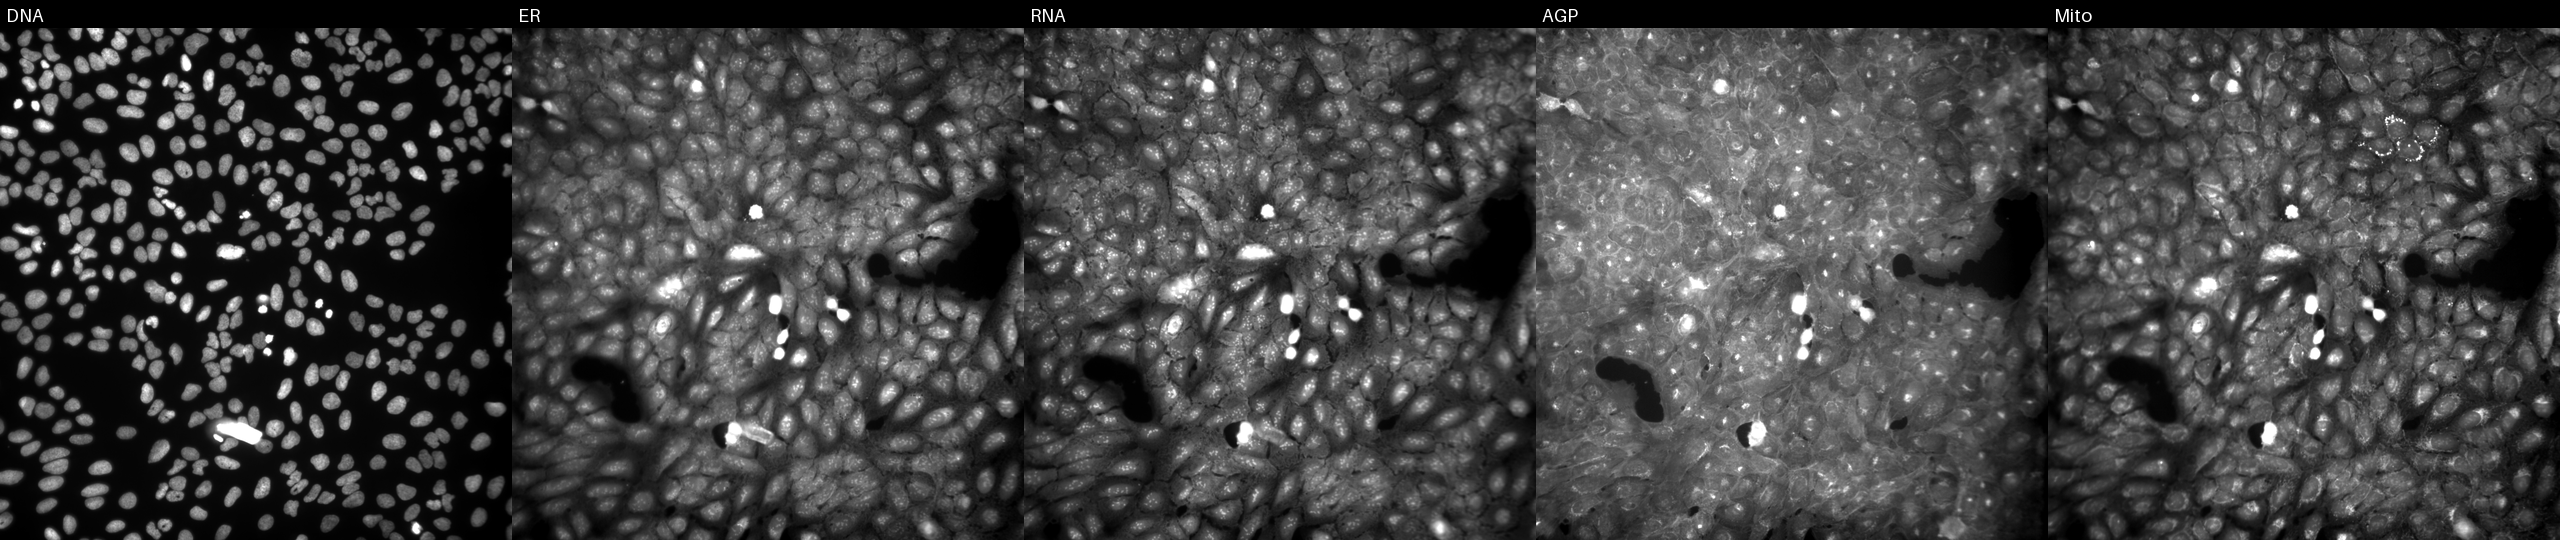
Five-channel Cell Painting image of U2OS cells treated with a small-molecule compound [SMILES: O=C(c1ccccc1)N1N=C(c2ccccc2)CC1c1ccccc1[N+](=O)[O-]]. The five panels, left to right, show DNA (nuclei); ER (endoplasmic reticulum); RNA (nucleoli and cytoplasmic RNA); AGP (actin cytoskeleton, Golgi, and plasma membrane); Mito (mitochondria). Source 9, plate GR00003382, well I43.